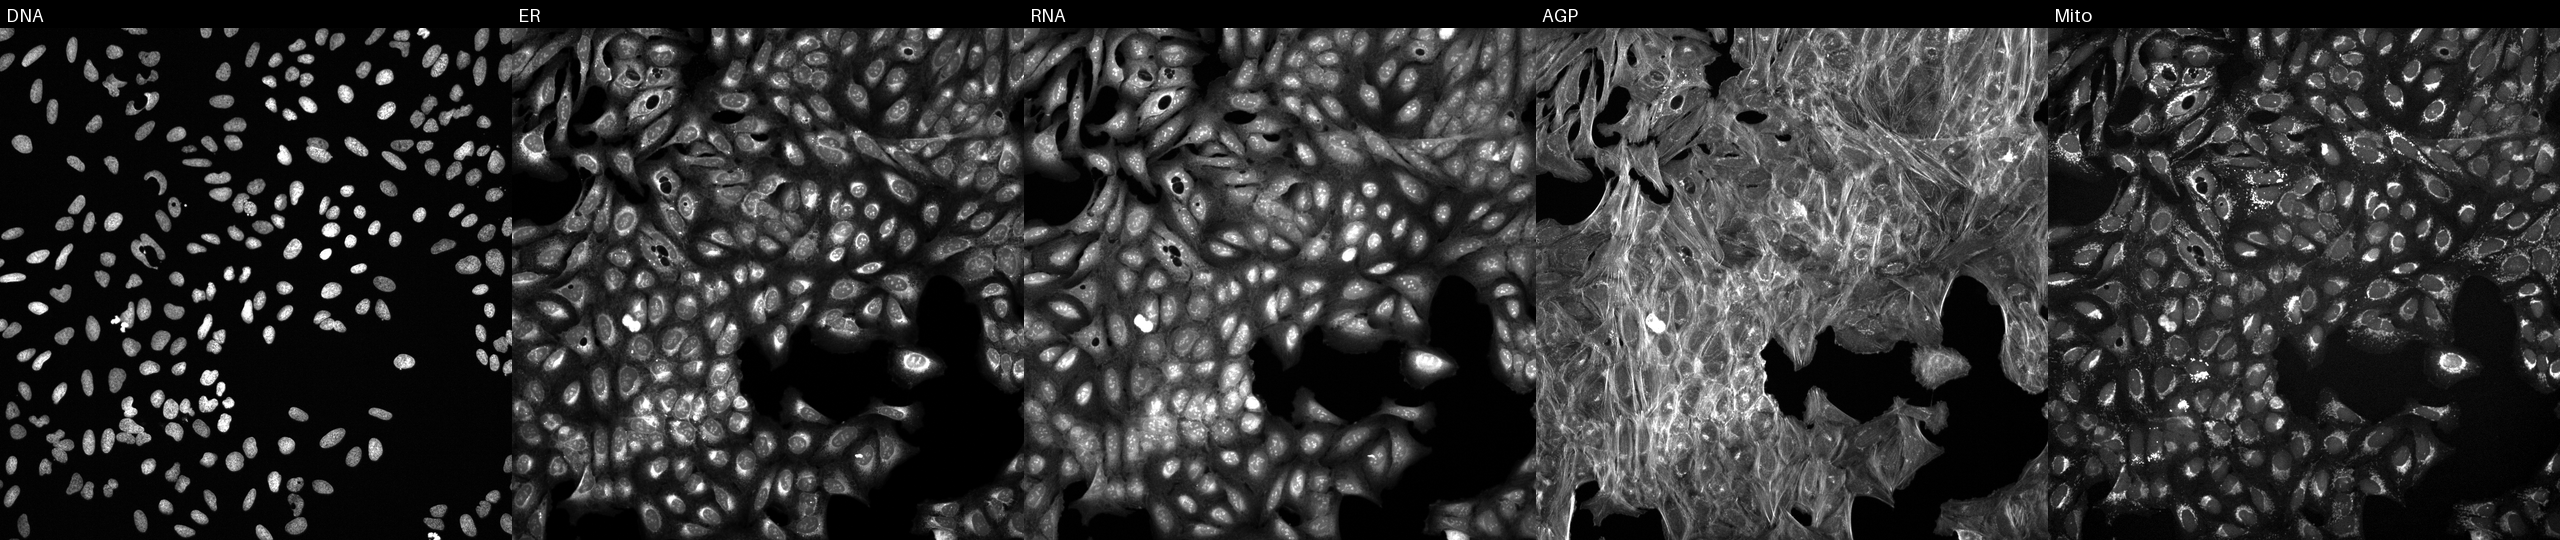
JUMP Cell Painting — TARGET2 plate. U2OS cells treated with a small-molecule compound (InChIKey XRKYMMUGXMWDAO-UHFFFAOYSA-N) [SMILES: O=c1cc(-c2cccc3c2Sc2ccccc2S3)oc(N2CCOCC2)c1] (JUMP id JCP2022_105539). The five panels, left to right, show DNA (nuclei); ER (endoplasmic reticulum); RNA (nucleoli and cytoplasmic RNA); AGP (actin cytoskeleton, Golgi, and plasma membrane); Mito (mitochondria). Source 6, plate 110000293081, well K15.